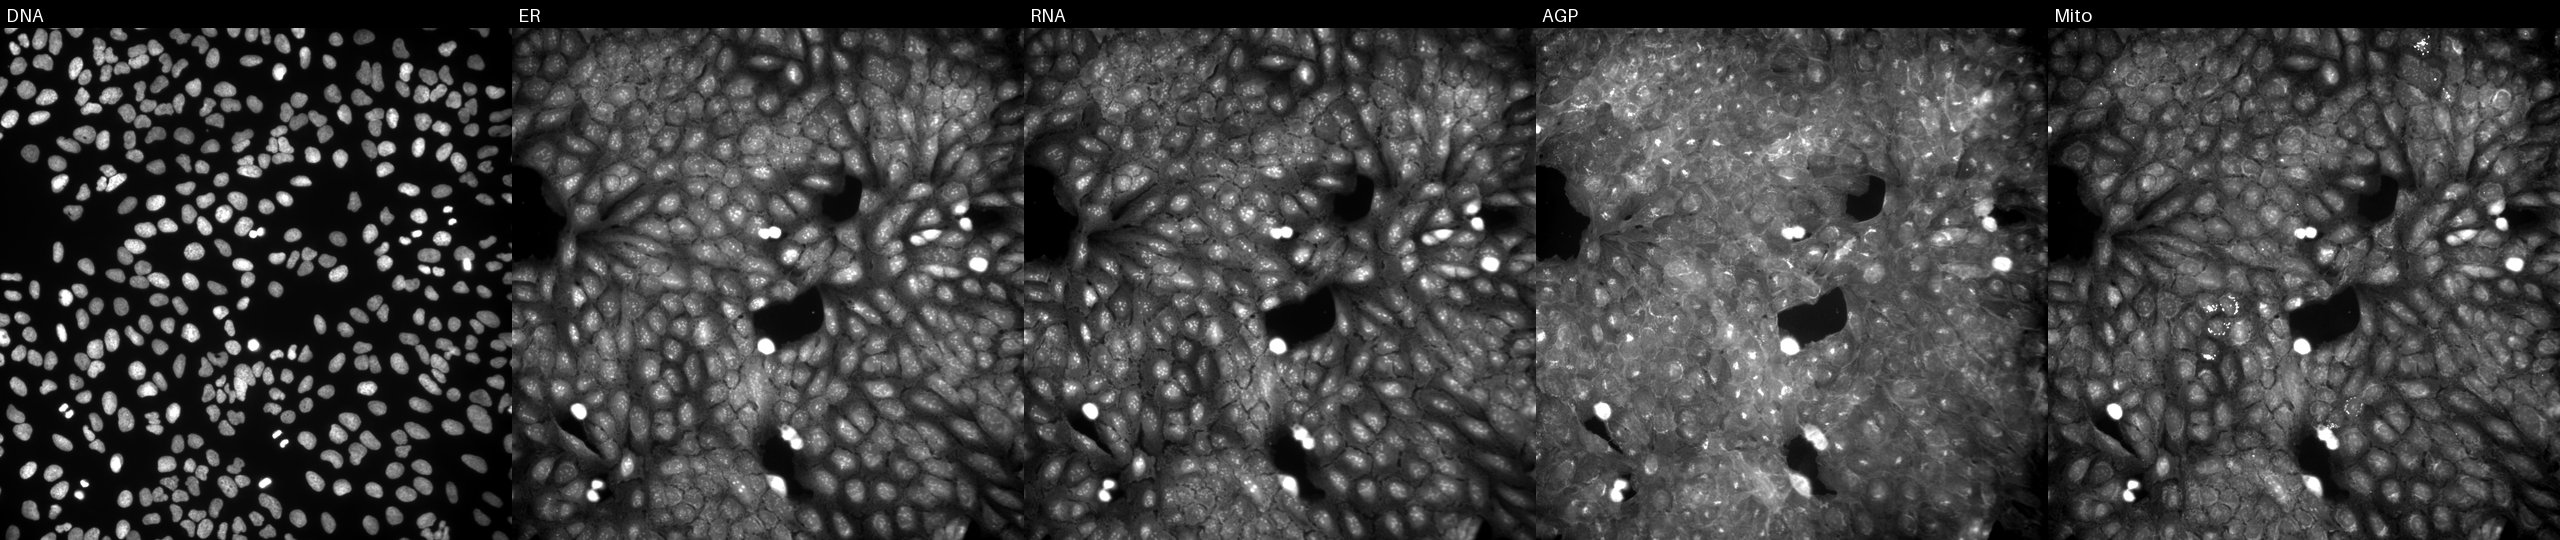
From left to right: DNA, ER, RNA, AGP, and Mito. U2OS osteosarcoma cells perturbed with a small-molecule compound (InChIKey FUQGZYCGUCSWFE-UHFFFAOYSA-N) (JUMP id JCP2022_023074). Cell Painting assay, JUMP-CP dataset. Source 9, plate GR00003382, well L36.